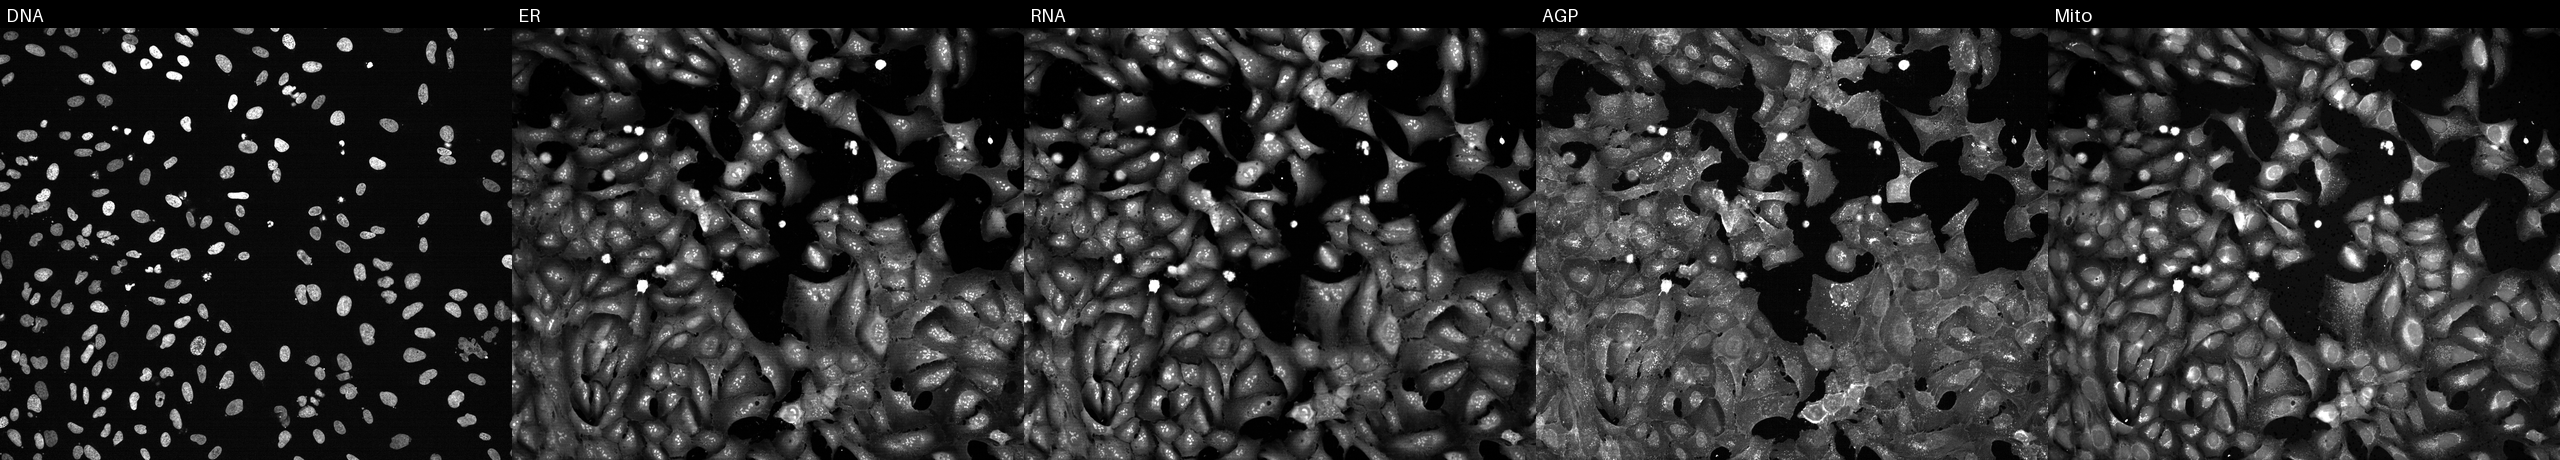
Channels (left→right): Hoechst 33342, concanavalin A, SYTO 14, phalloidin and WGA, MitoTracker. U2OS osteosarcoma cells following CRISPR knockout of POLR2J (JUMP id JCP2022_805351). Cell Painting assay, JUMP-CP dataset. Source 13, plate CP-CC9-R1-02, well E10.